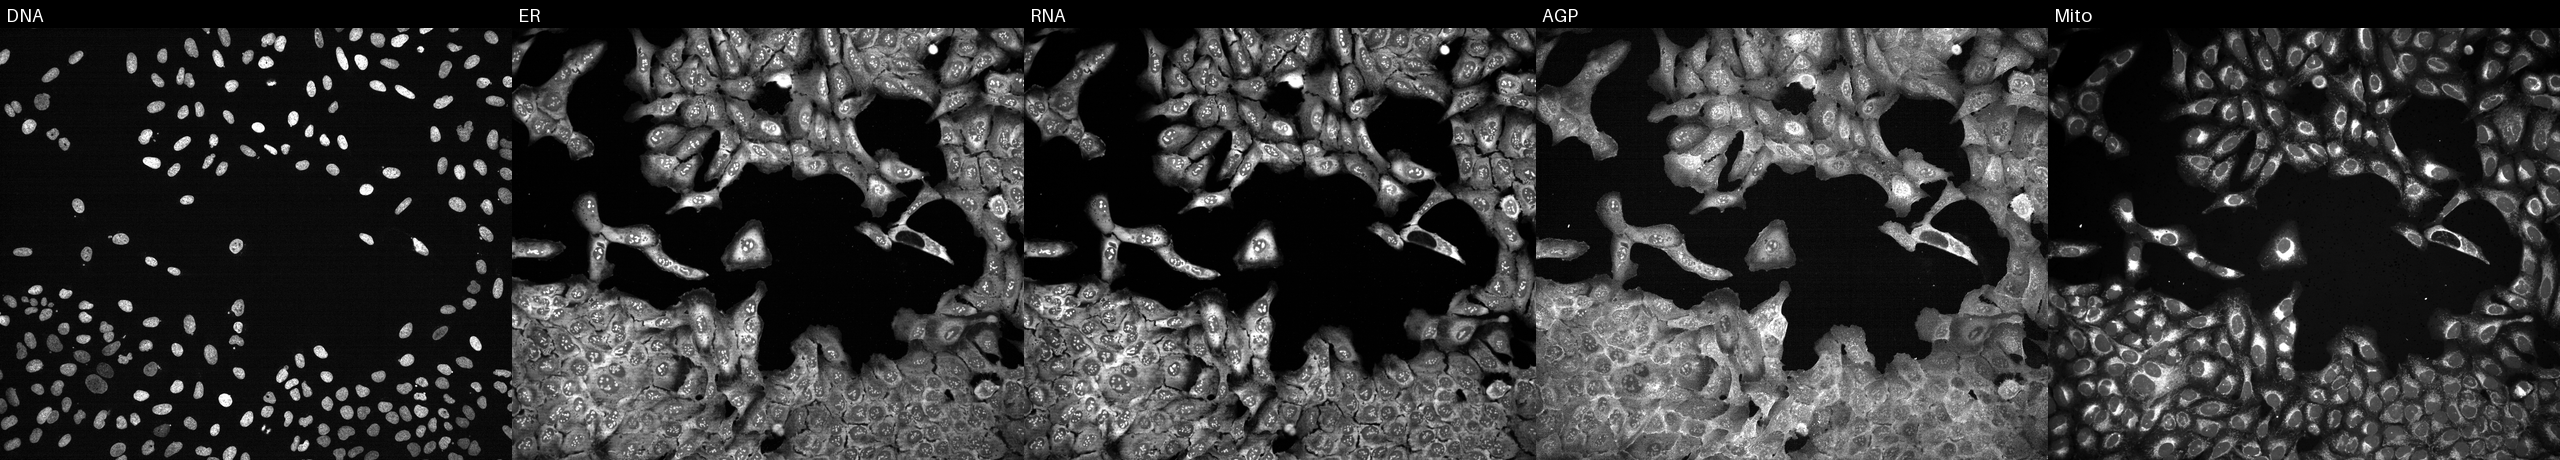
From left to right: DNA (nuclei); ER (endoplasmic reticulum); RNA (nucleoli and cytoplasmic RNA); AGP (actin cytoskeleton, Golgi, and plasma membrane); Mito (mitochondria). U2OS osteosarcoma cells CRISPR-edited to disrupt HSD17B11. Cell Painting assay, JUMP-CP dataset.